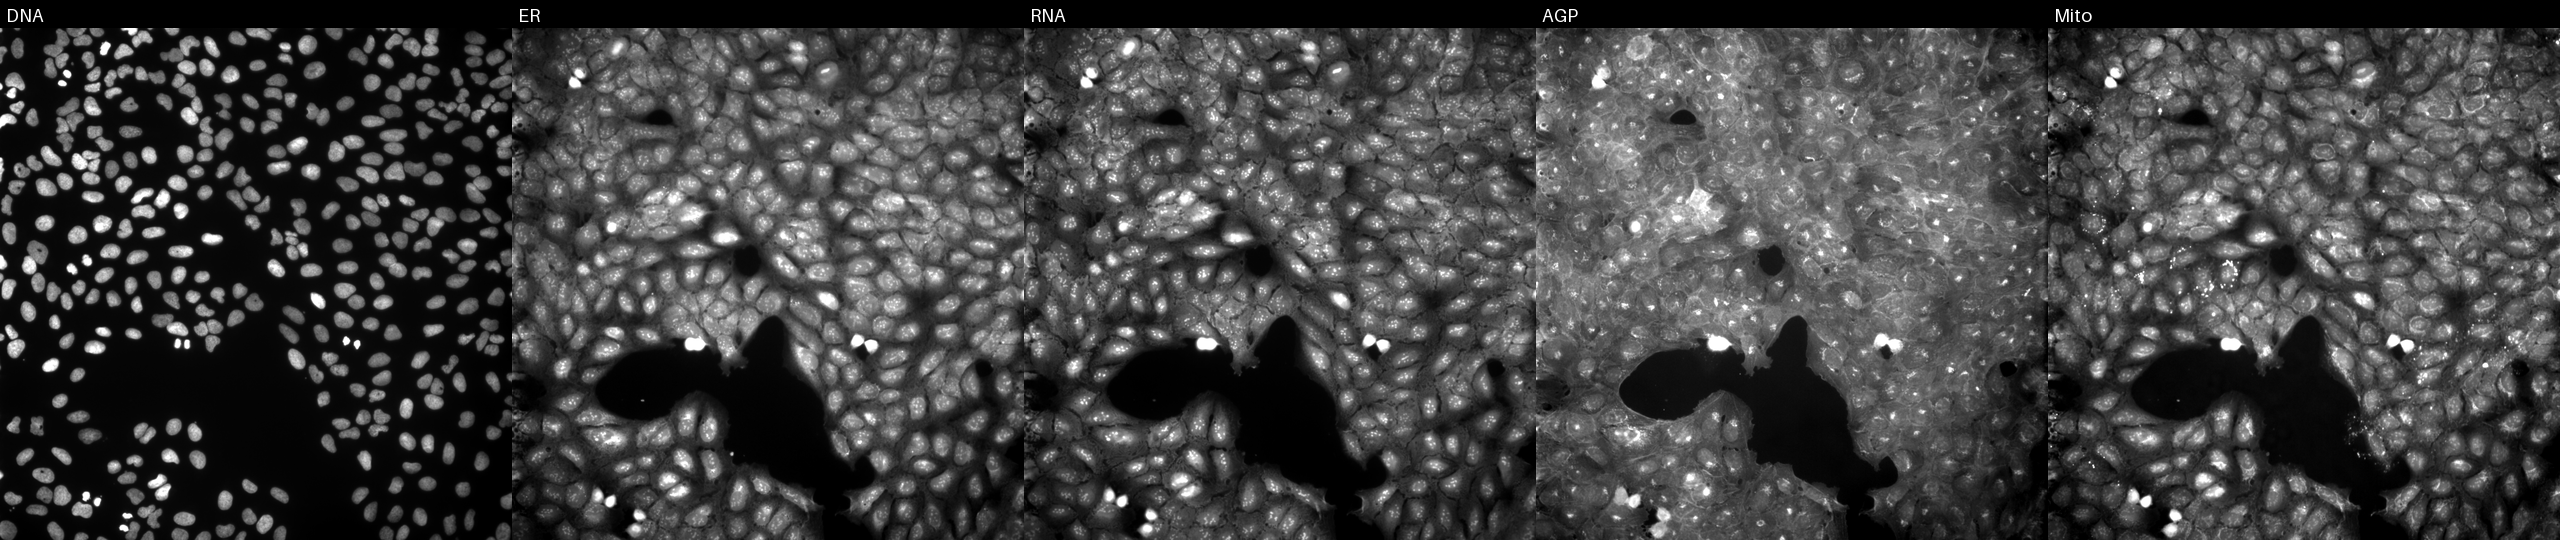
This image strip shows the five Cell Painting channels for a single field of U2OS cells perturbed with a small-molecule compound (InChIKey ROZHPHAJMCSPIN-UHFFFAOYSA-N). The five panels, left to right, show DNA (nuclei); ER (endoplasmic reticulum); RNA (nucleoli and cytoplasmic RNA); AGP (actin cytoskeleton, Golgi, and plasma membrane); Mito (mitochondria).